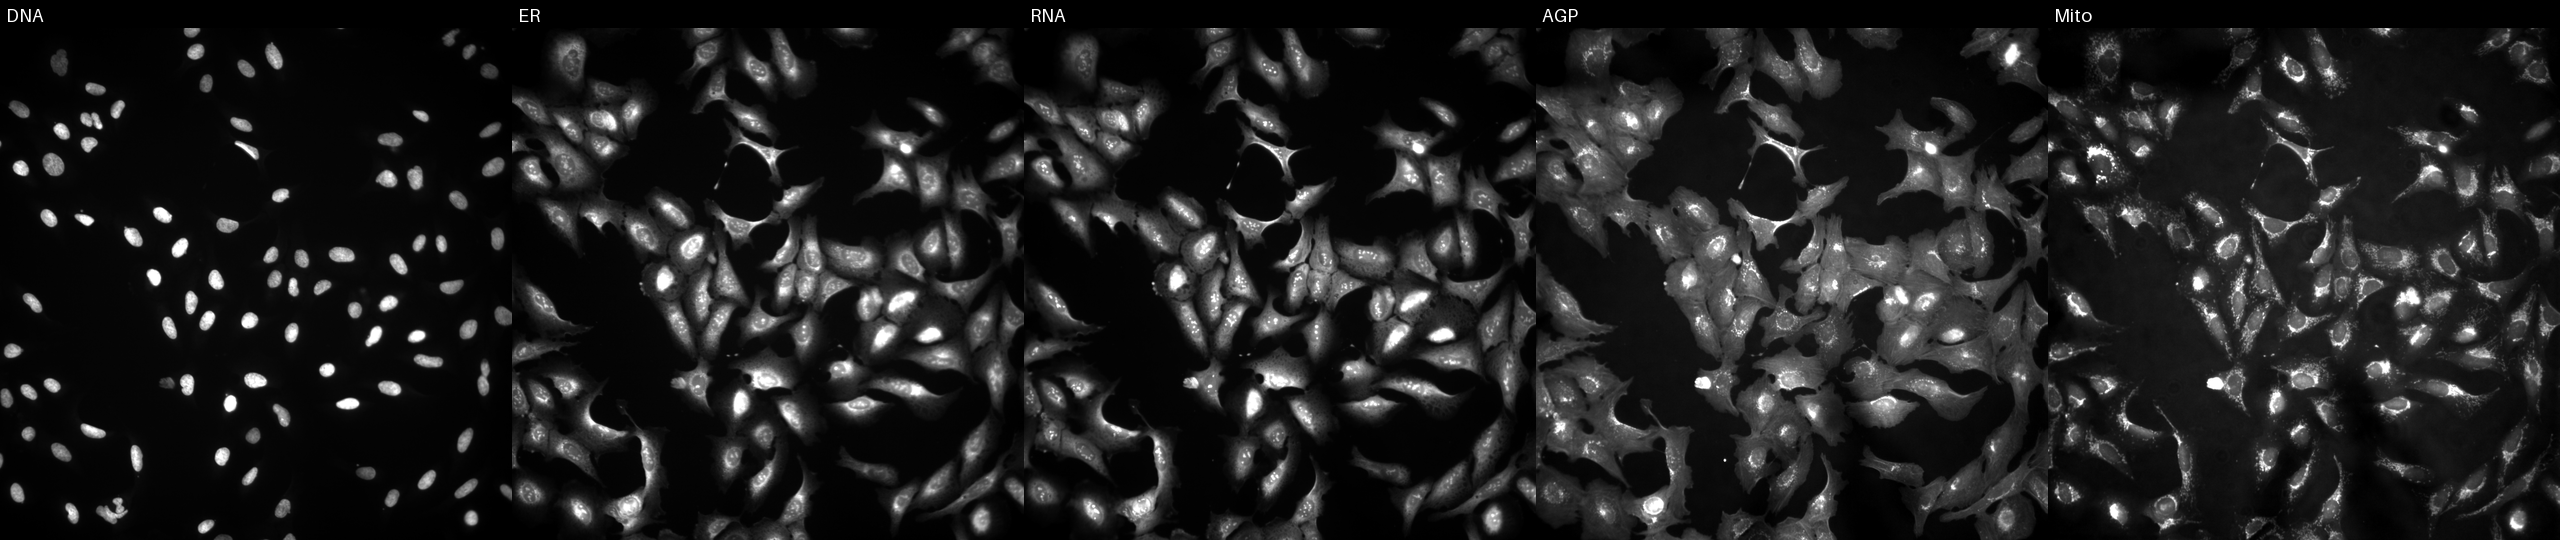
Five-channel Cell Painting image of U2OS cells overexpressing XPO7 via ORF transduction. From left to right: DNA (nuclei); ER (endoplasmic reticulum); RNA (nucleoli and cytoplasmic RNA); AGP (actin cytoskeleton, Golgi, and plasma membrane); Mito (mitochondria).